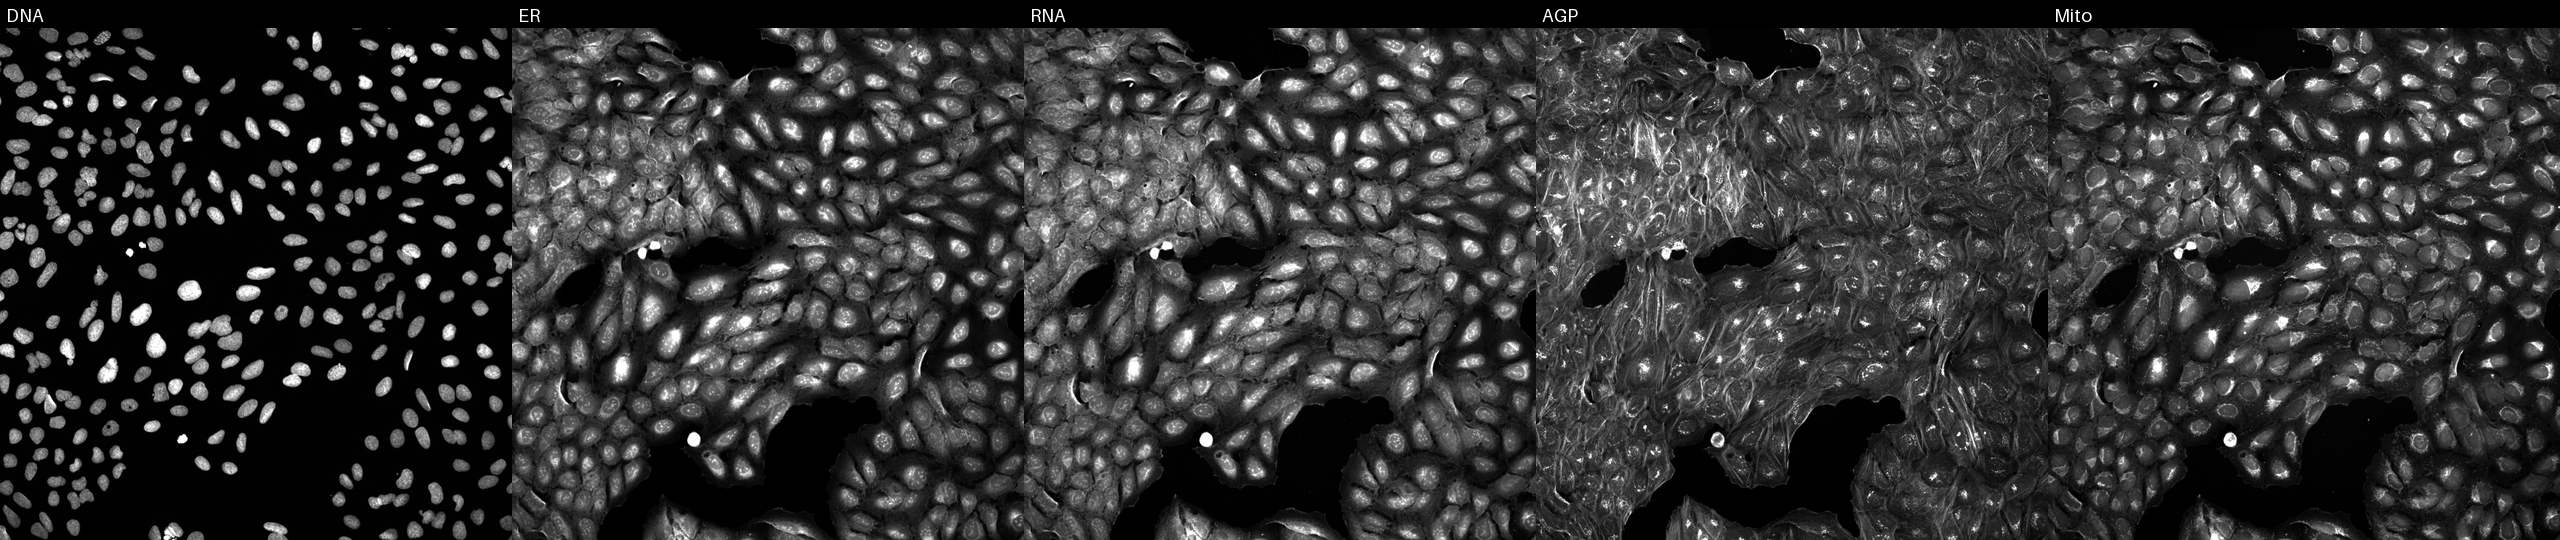
Channels (left→right): DNA (nuclei); ER (endoplasmic reticulum); RNA (nucleoli and cytoplasmic RNA); AGP (actin cytoskeleton, Golgi, and plasma membrane); Mito (mitochondria). U2OS osteosarcoma cells exposed to a small-molecule compound (InChIKey ATOHIMDWPAOLQR-UHFFFAOYSA-N) [SMILES: O=C(C1CC1)N1CCCCCC1C1CCN(Cc2nnnn2-c2ccccc2)CC1] (JUMP id JCP2022_003777). Cell Painting assay, JUMP-CP dataset. Source 5, plate APTJUM106, well G13.